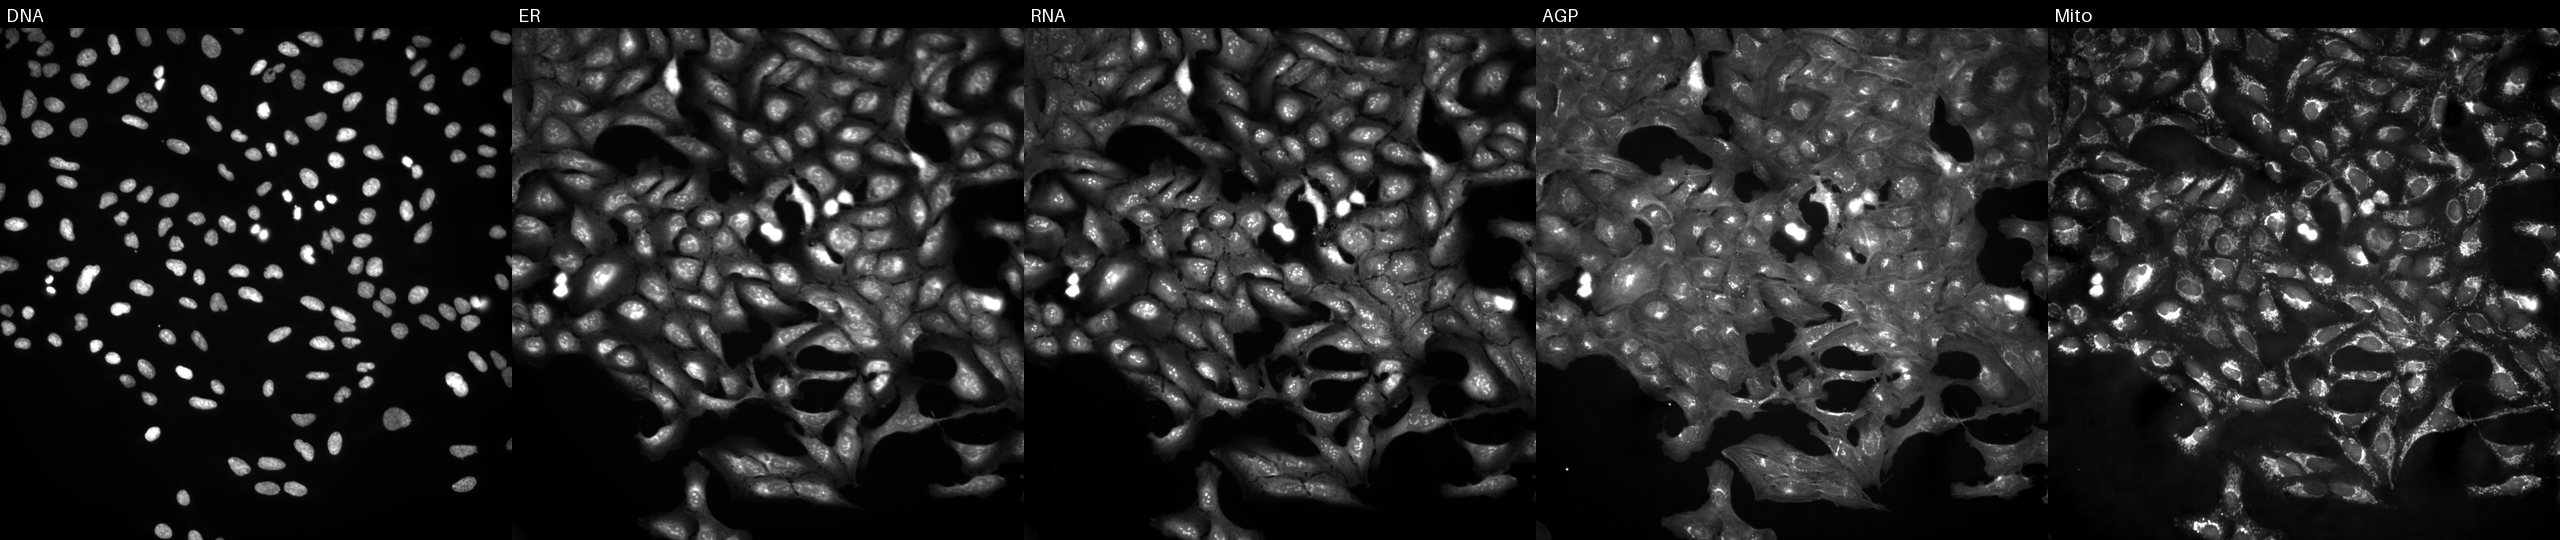
Five-channel Cell Painting image of U2OS cells in an empty control well (no perturbation) (JUMP id JCP2022_999999). The five panels, left to right, show Hoechst 33342, concanavalin A, SYTO 14, phalloidin and WGA, MitoTracker. Source 4, plate BR00123946, well E17.